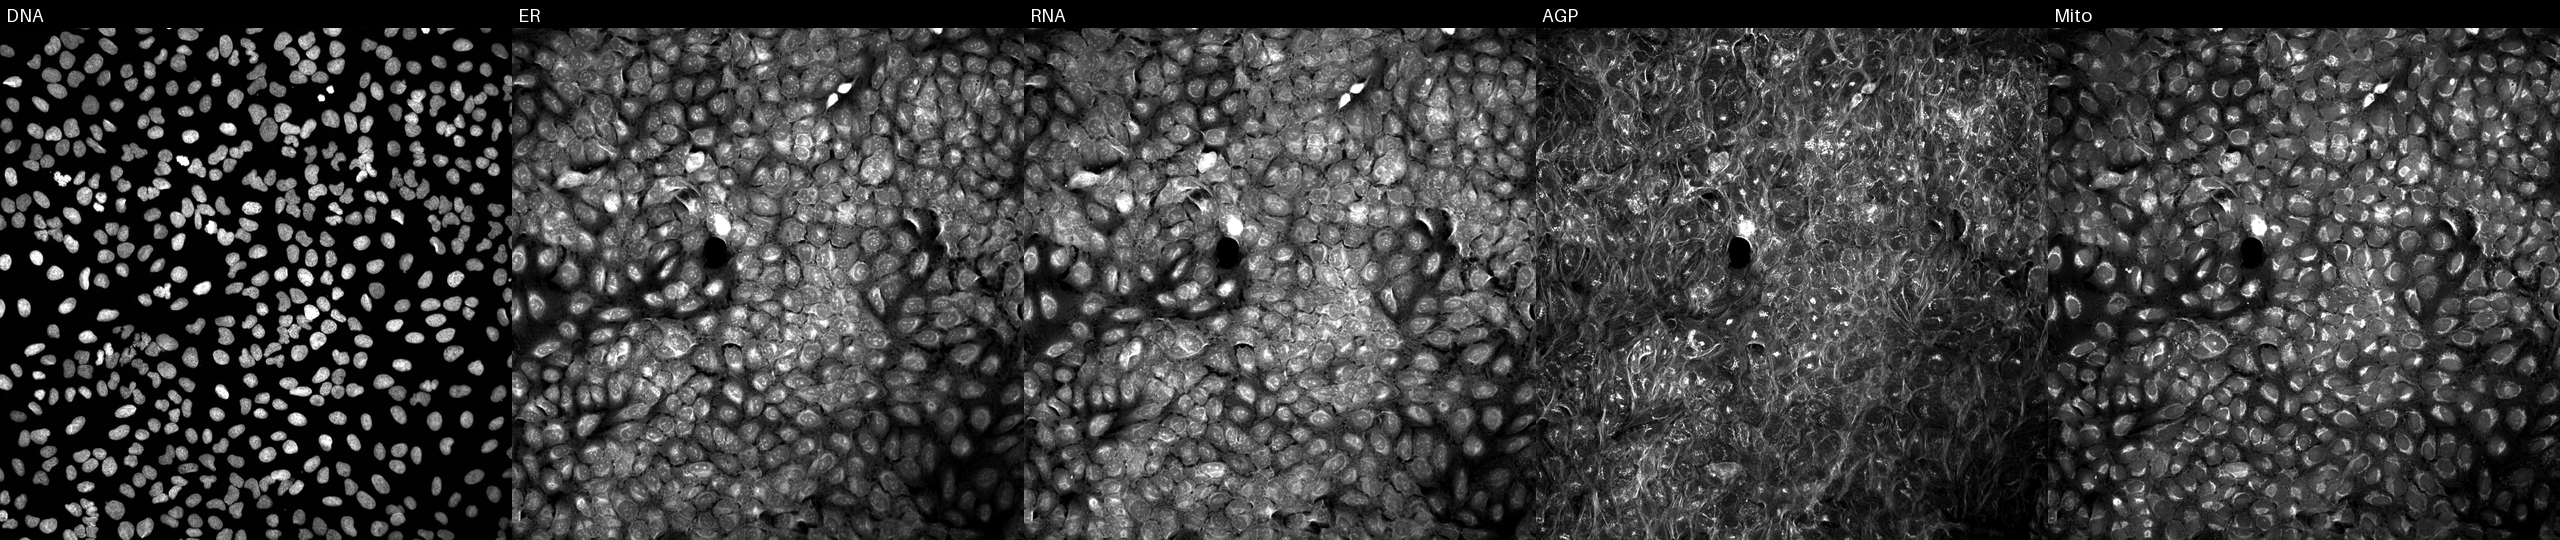
U2OS cells, Cell Painting assay, exposed to DMSO alone as a negative control (JUMP id JCP2022_033924). Channels (left→right): DNA (nuclei); ER (endoplasmic reticulum); RNA (nucleoli and cytoplasmic RNA); AGP (actin cytoskeleton, Golgi, and plasma membrane); Mito (mitochondria). Each panel is percentile-stretched 16-bit fluorescence.